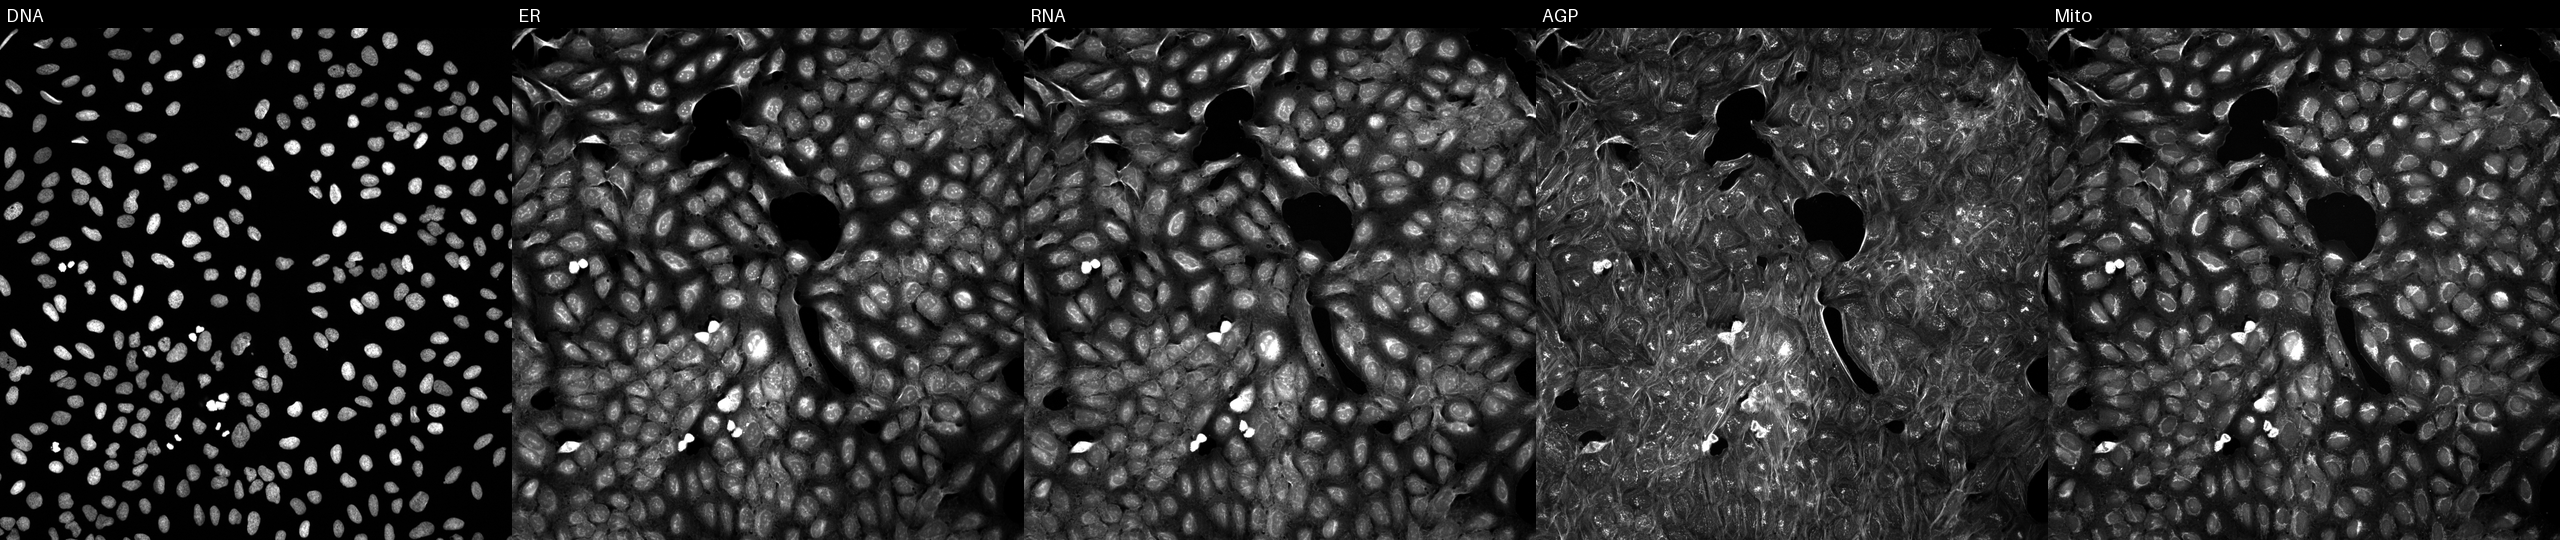
High-content fluorescence microscopy (Cell Painting). Cell line: U2OS. Perturbation: exposed to a small-molecule compound. Channels (left→right): Hoechst 33342, concanavalin A, SYTO 14, phalloidin and WGA, MitoTracker.